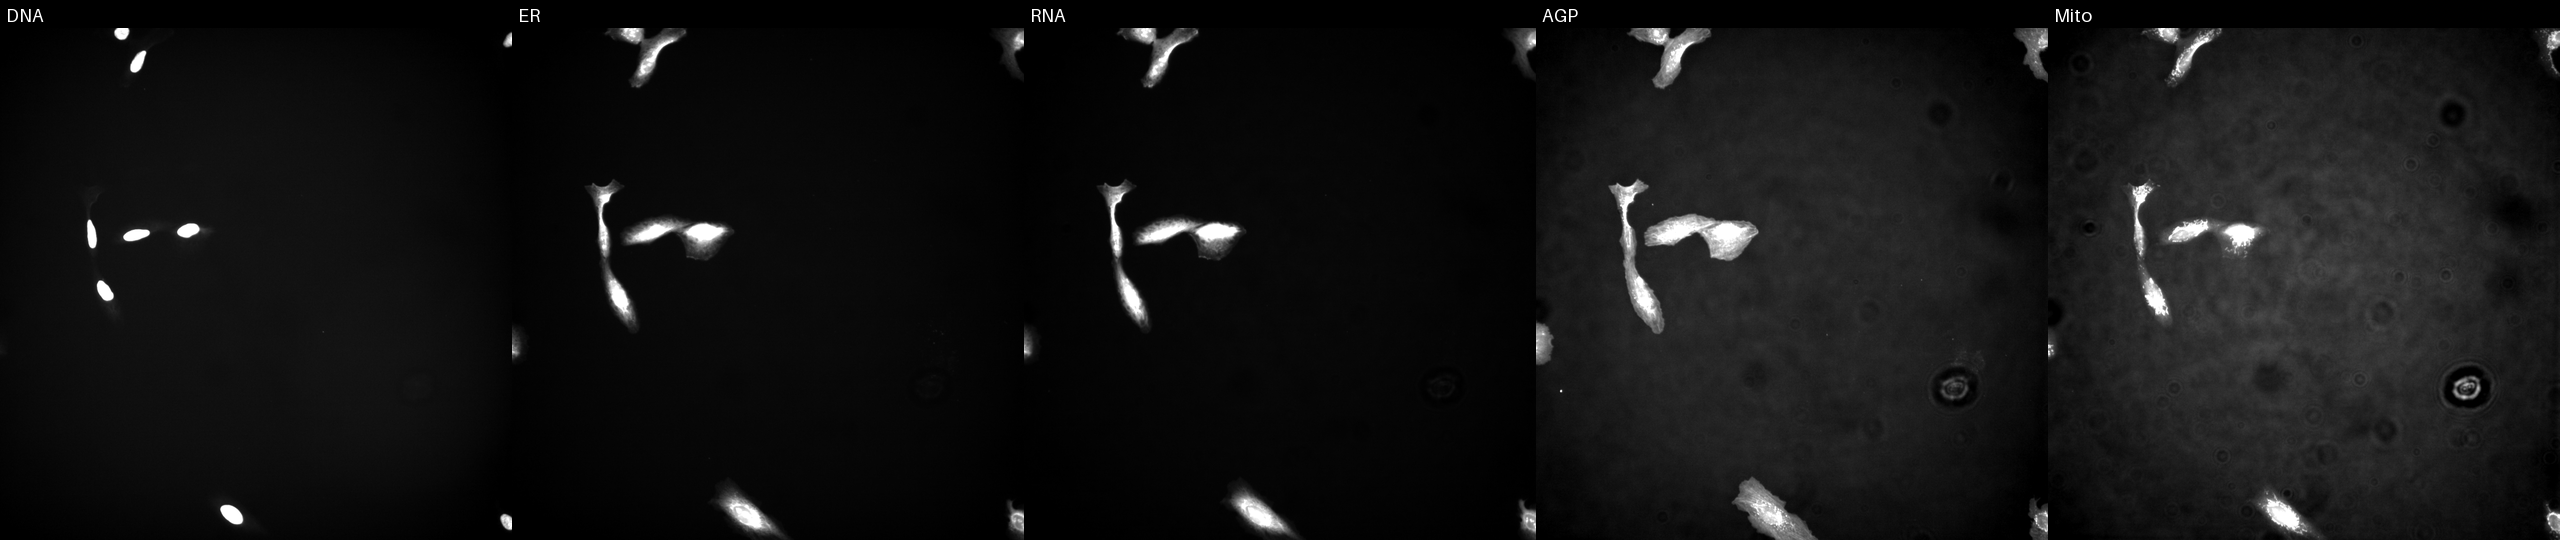
Five-channel Cell Painting image of U2OS cells overexpressing MUSK via ORF transduction (JUMP id JCP2022_913731). The five panels, left to right, show DNA, ER, RNA, AGP, and Mito. Source 4, plate BR00123945, well I14.